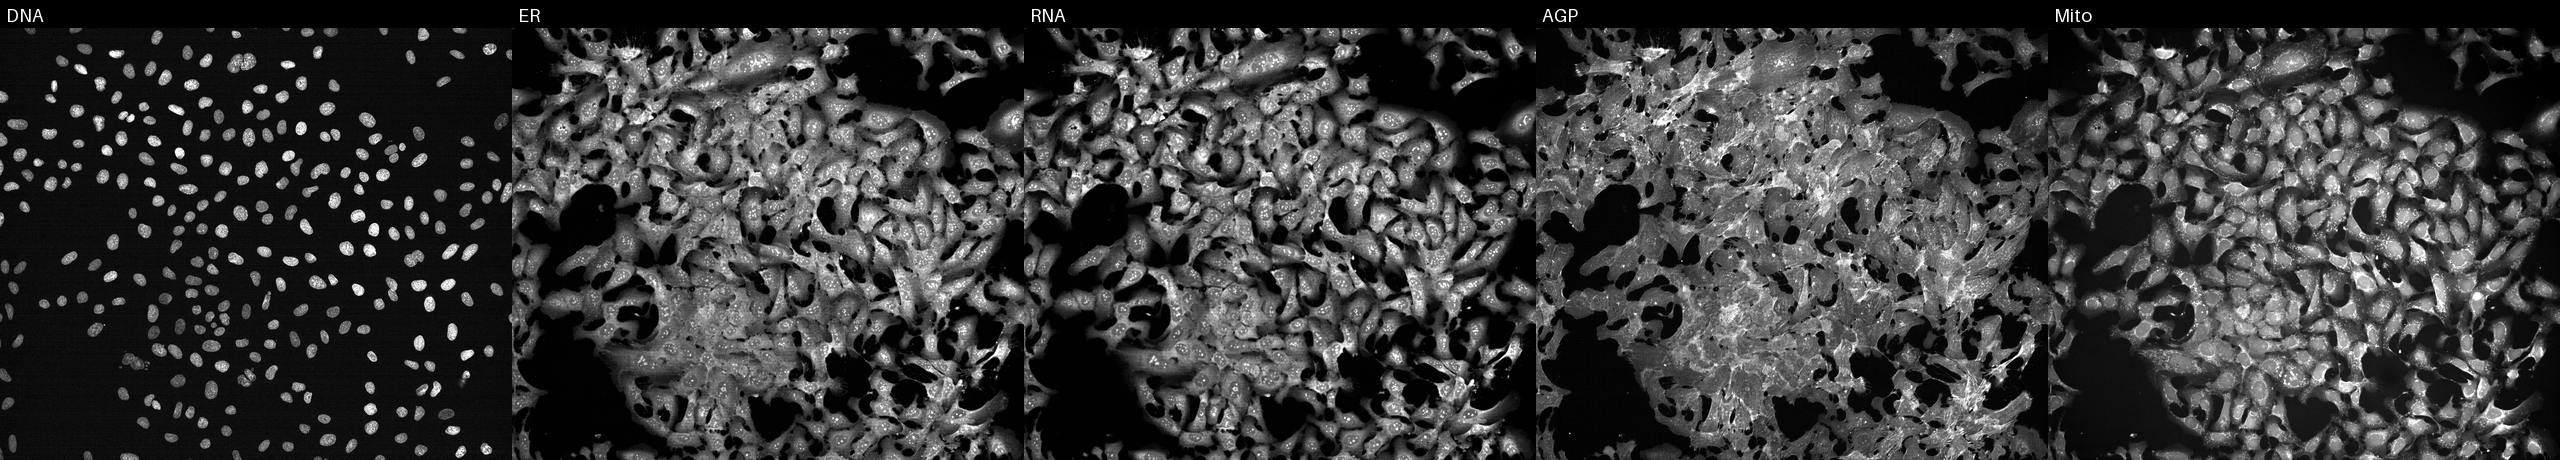
JUMP Cell Painting — TARGET2 plate. U2OS cells exposed to the positive-control compound FK-866 (JUMP id JCP2022_046054). The five panels, left to right, show Hoechst 33342, concanavalin A, SYTO 14, phalloidin and WGA, MitoTracker. Source 7, plate CP3-SC1-25, well H04.